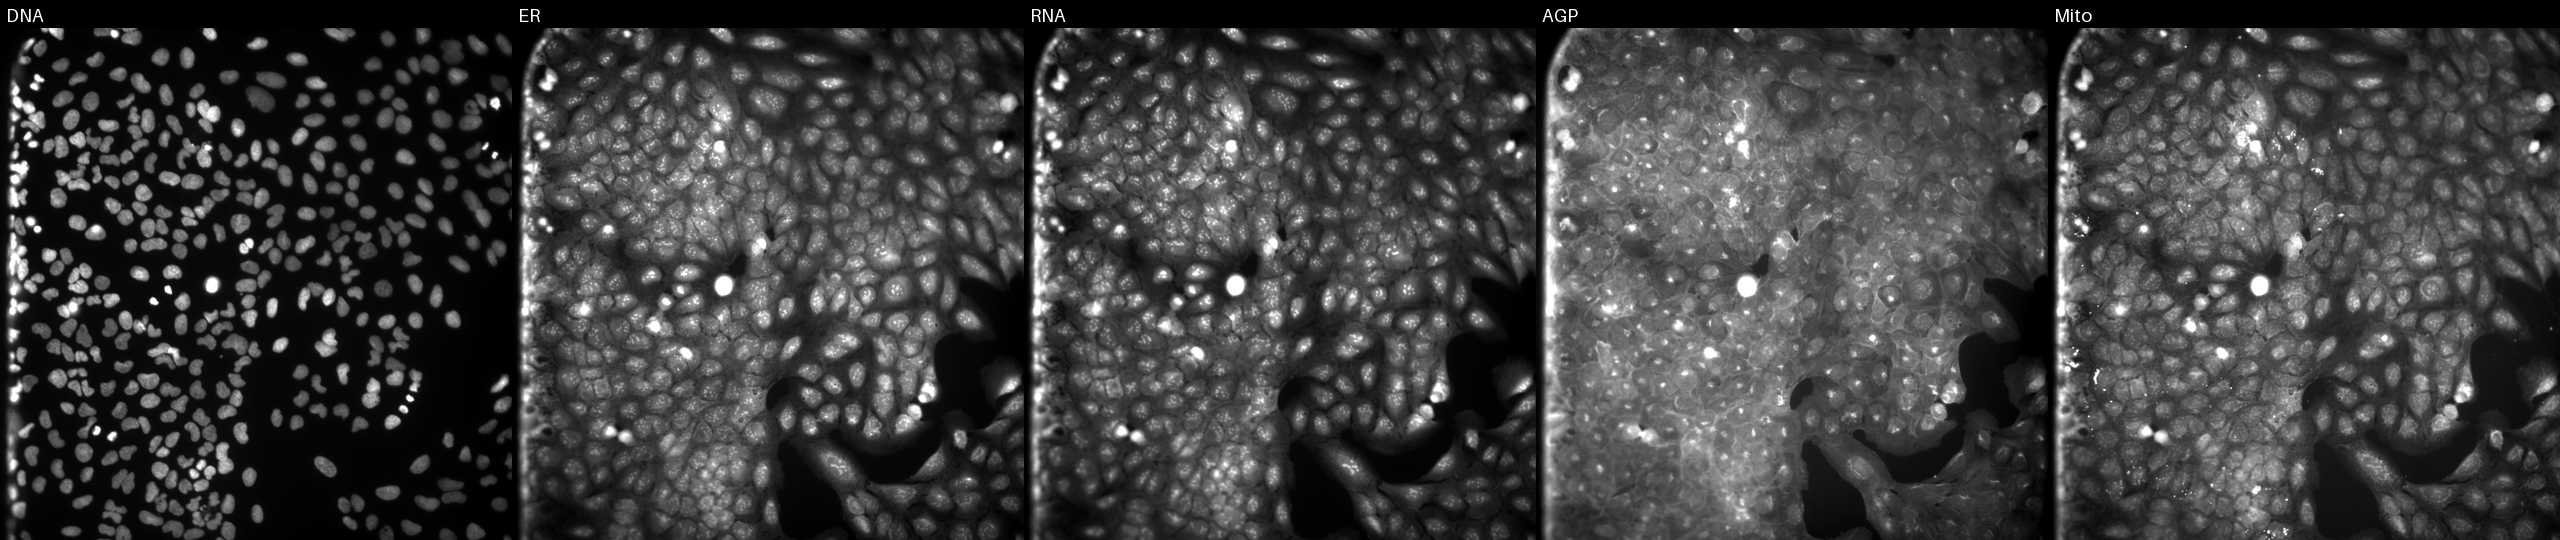
This image strip shows the five Cell Painting channels for a single field of U2OS cells treated with a small-molecule compound [SMILES: O=C(CCN1CCCCCC1)Nc1ccccc1F]. Channels (left→right): Hoechst 33342, concanavalin A, SYTO 14, phalloidin and WGA, MitoTracker. Source 9, plate GR00003382, well Z03.